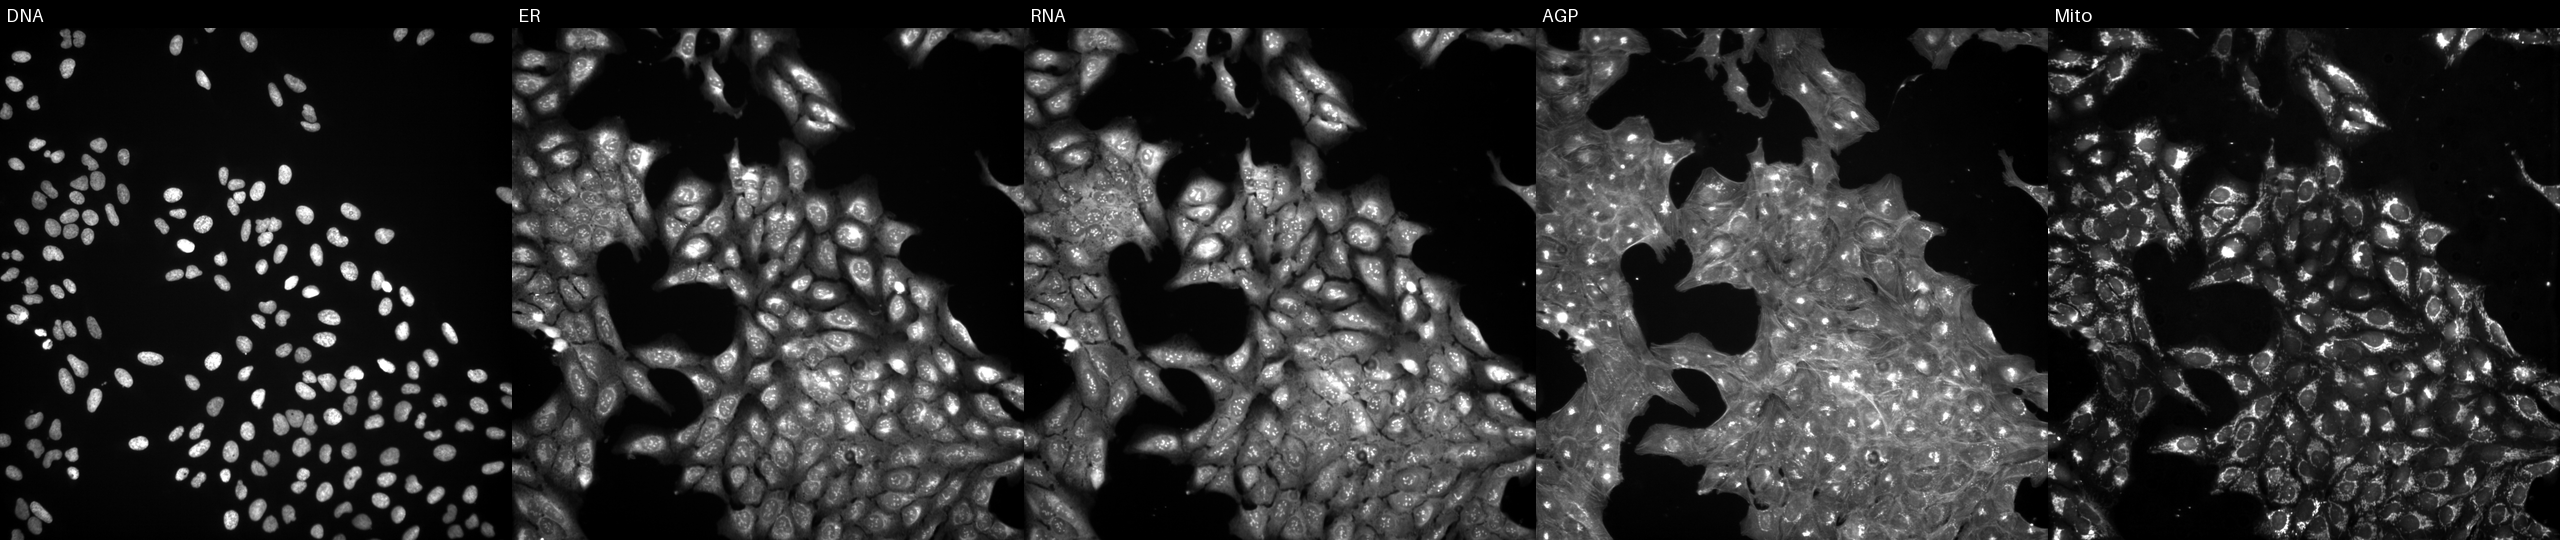
High-content fluorescence microscopy (Cell Painting). Cell line: U2OS. Perturbation: exposed to a small-molecule compound (InChIKey ZZZRUAITSXLWBH-UHFFFAOYSA-N). From left to right: DNA (nuclei); ER (endoplasmic reticulum); RNA (nucleoli and cytoplasmic RNA); AGP (actin cytoskeleton, Golgi, and plasma membrane); Mito (mitochondria). Source 3, plate JCPQC052, well L07.